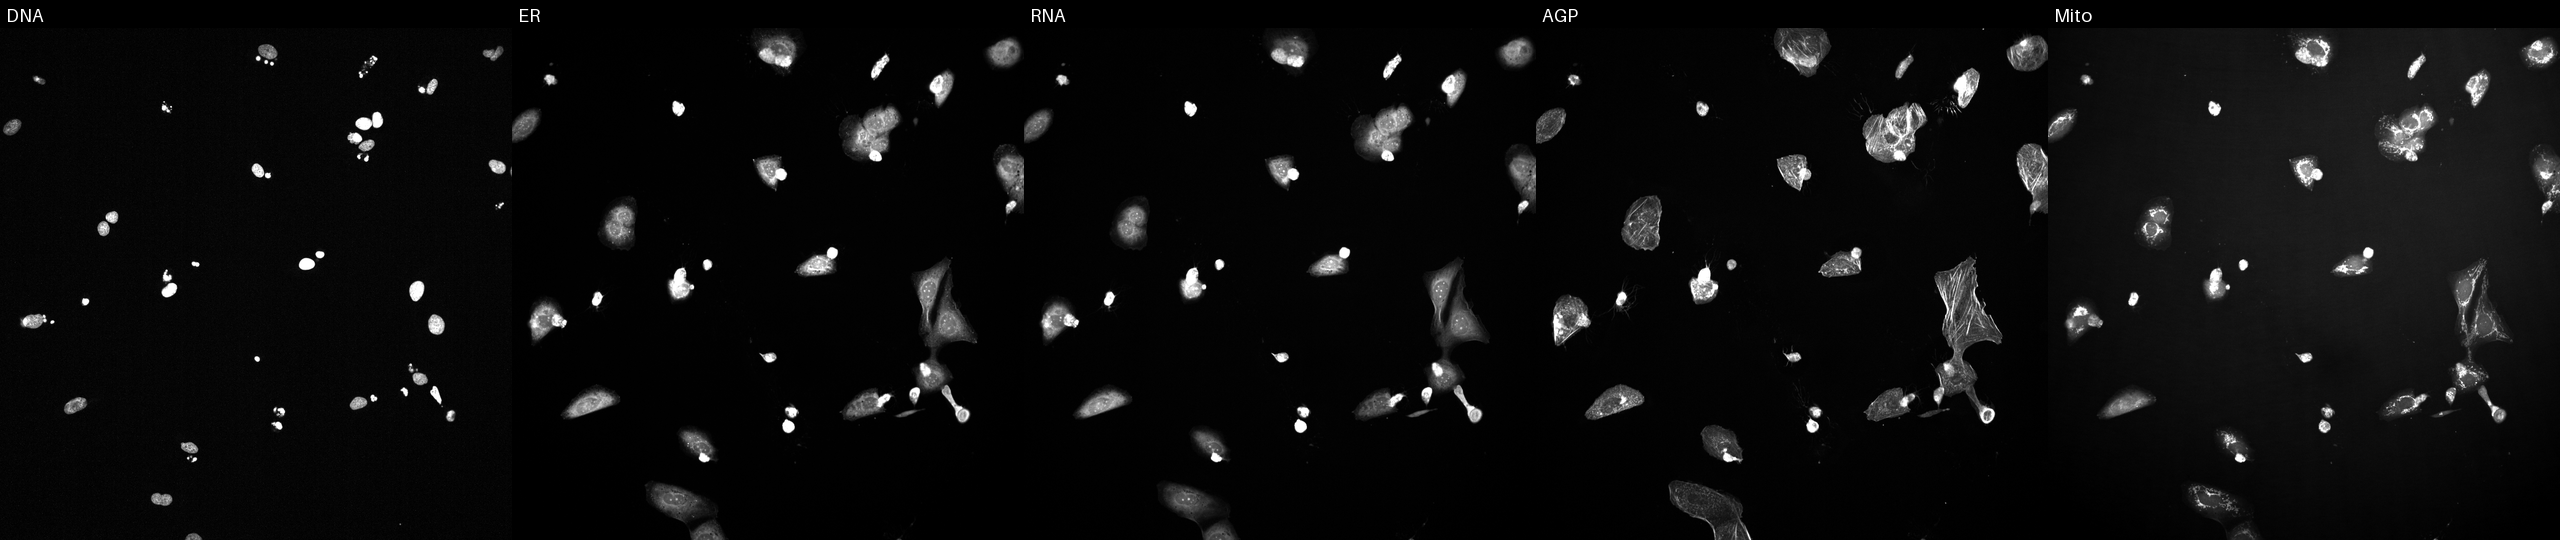
From left to right: DNA, ER, RNA, AGP, and Mito. U2OS osteosarcoma cells perturbed with a small-molecule compound (InChIKey RVAQIUULWULRNW-UHFFFAOYSA-N) [SMILES: CC(C)c1cc(-c2n[nH]c(=O)n2-c2ccc3c(ccn3C)c2)c(O)cc1O]. Cell Painting assay, JUMP-CP dataset.